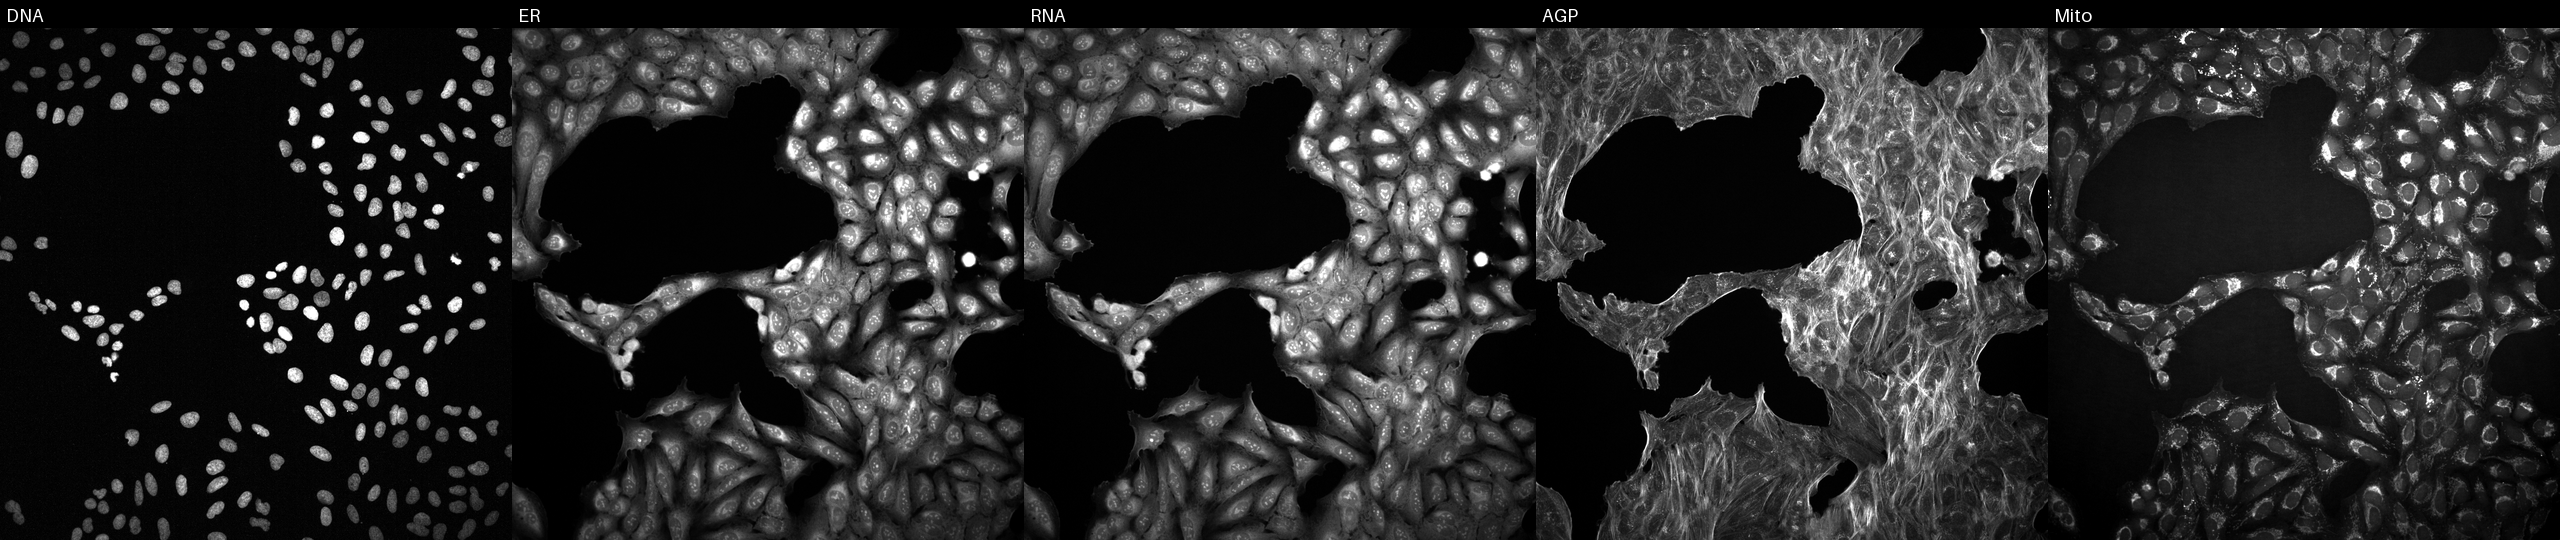
U2OS cells, Cell Painting assay, with an unidentified perturbation (not annotated in JUMP metadata). Panels show, left to right, Hoechst 33342, concanavalin A, SYTO 14, phalloidin and WGA, MitoTracker. Each panel is percentile-stretched 16-bit fluorescence.